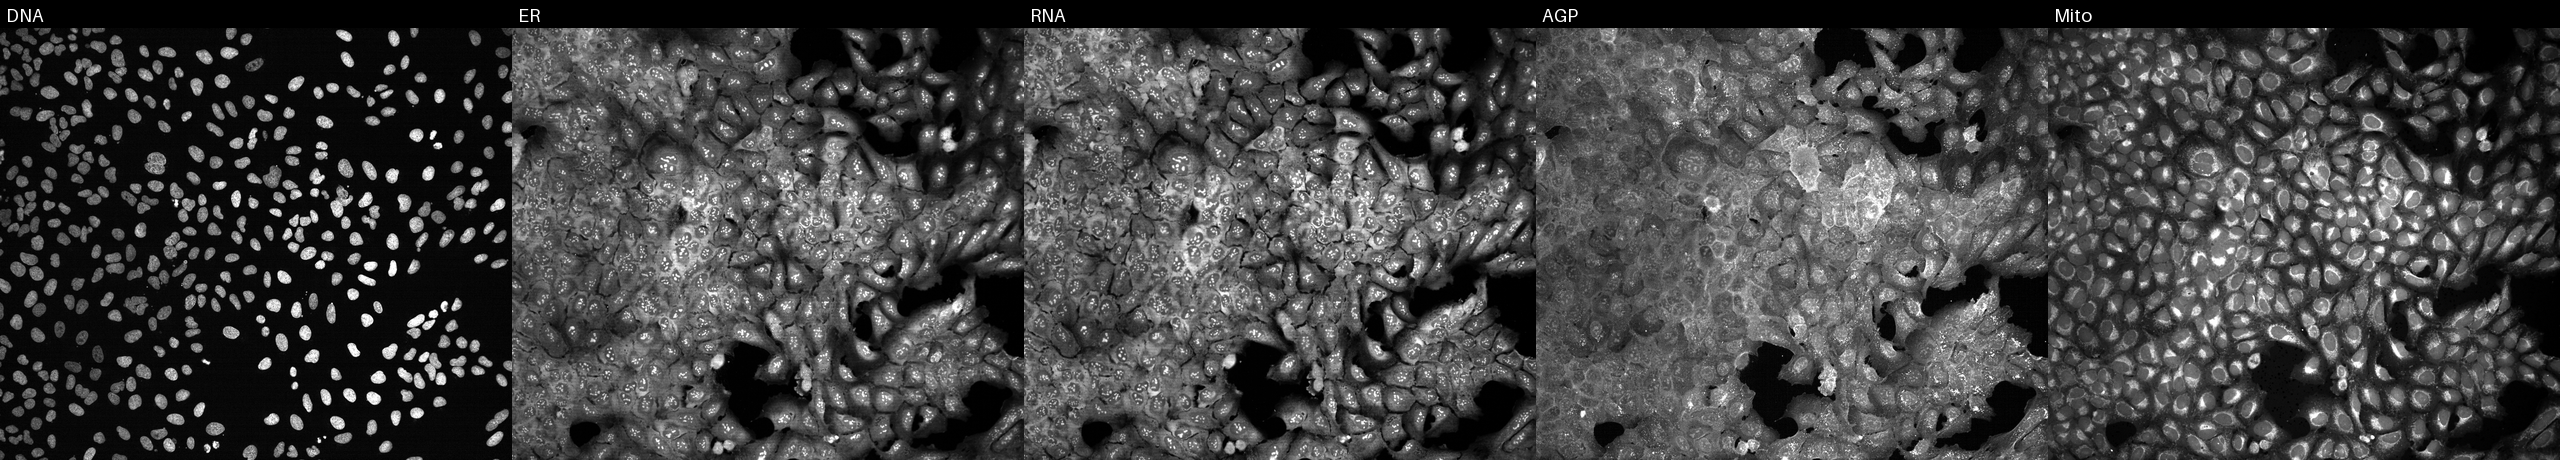
U2OS cells, Cell Painting assay, with EREG knocked out by CRISPR (JUMP id JCP2022_802171). From left to right: Hoechst 33342, concanavalin A, SYTO 14, phalloidin and WGA, MitoTracker. Each panel is percentile-stretched 16-bit fluorescence.